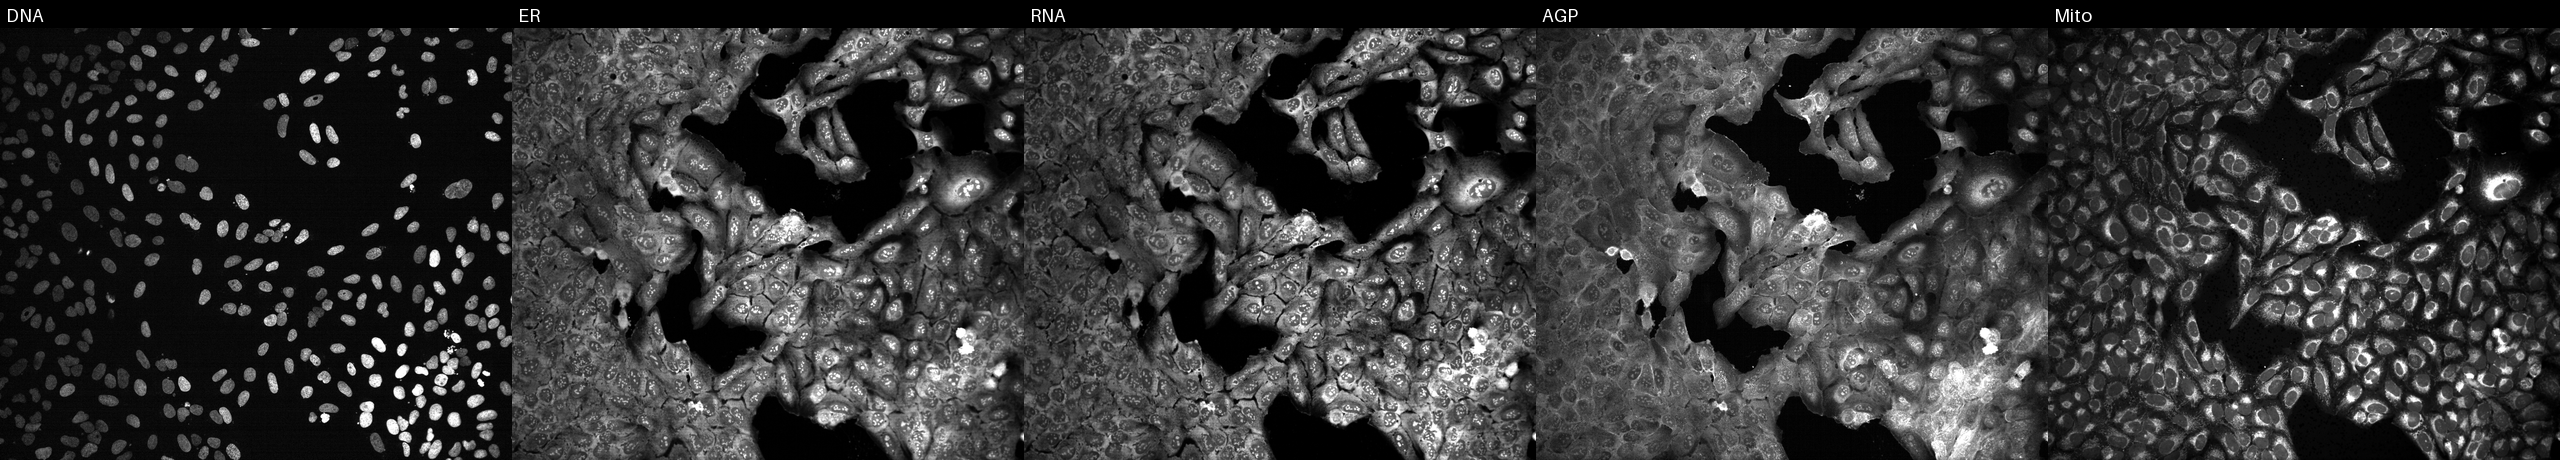
U2OS cells, Cell Painting assay, CRISPR-edited to disrupt HAT1 (JUMP id JCP2022_803022). From left to right: Hoechst 33342, concanavalin A, SYTO 14, phalloidin and WGA, MitoTracker. Each panel is percentile-stretched 16-bit fluorescence. Source 13, plate CP-CC9-R4-03, well C05.